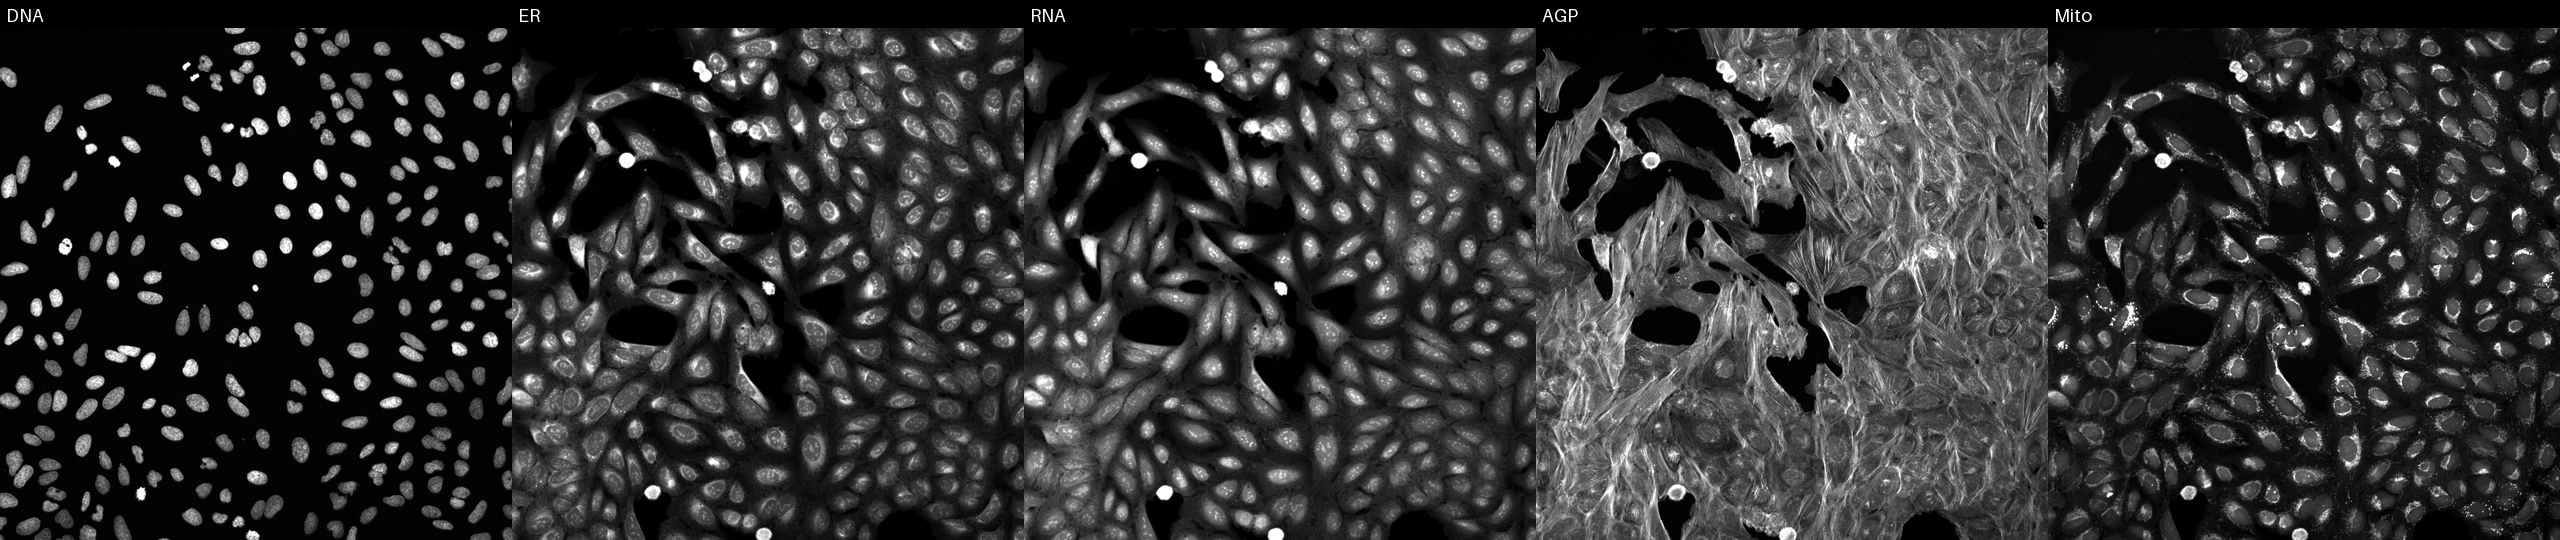
High-content fluorescence microscopy (Cell Painting). Cell line: U2OS. Perturbation: exposed to a small-molecule compound. The five panels, left to right, show DNA, ER, RNA, AGP, and Mito. Source 6, plate 110000293093, well K18.